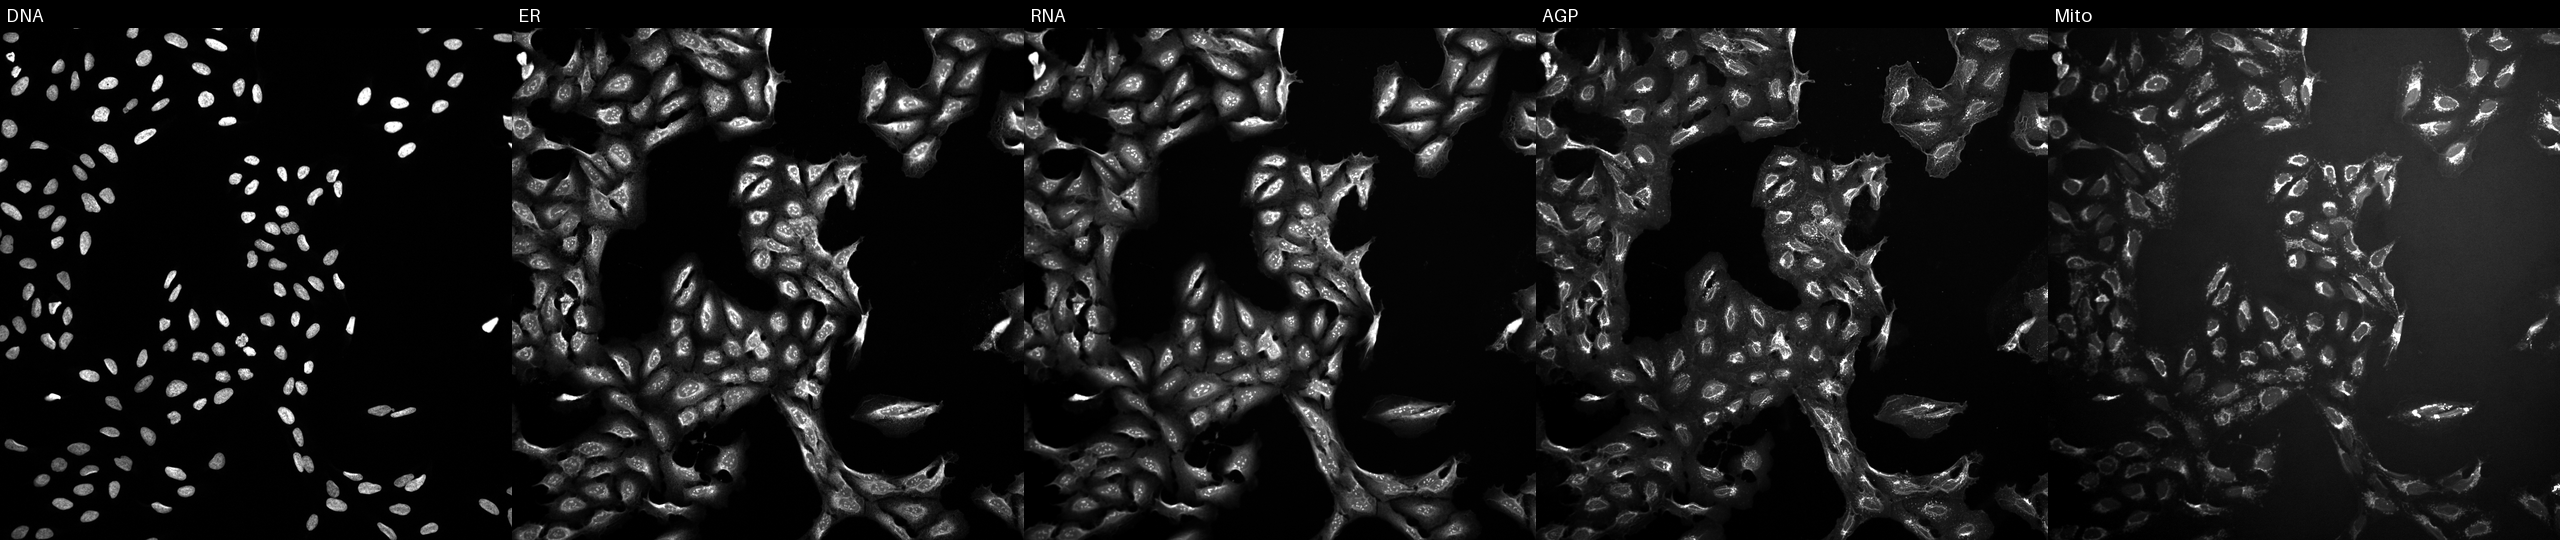
The five panels, left to right, show DNA (nuclei); ER (endoplasmic reticulum); RNA (nucleoli and cytoplasmic RNA); AGP (actin cytoskeleton, Golgi, and plasma membrane); Mito (mitochondria). U2OS osteosarcoma cells perturbed with a small-molecule compound (InChIKey IBAQFPQHRJAVAV-UHFFFAOYSA-N) [SMILES: OCCN1CC(O)C(O)C(O)C1CO]. Cell Painting assay, JUMP-CP dataset.